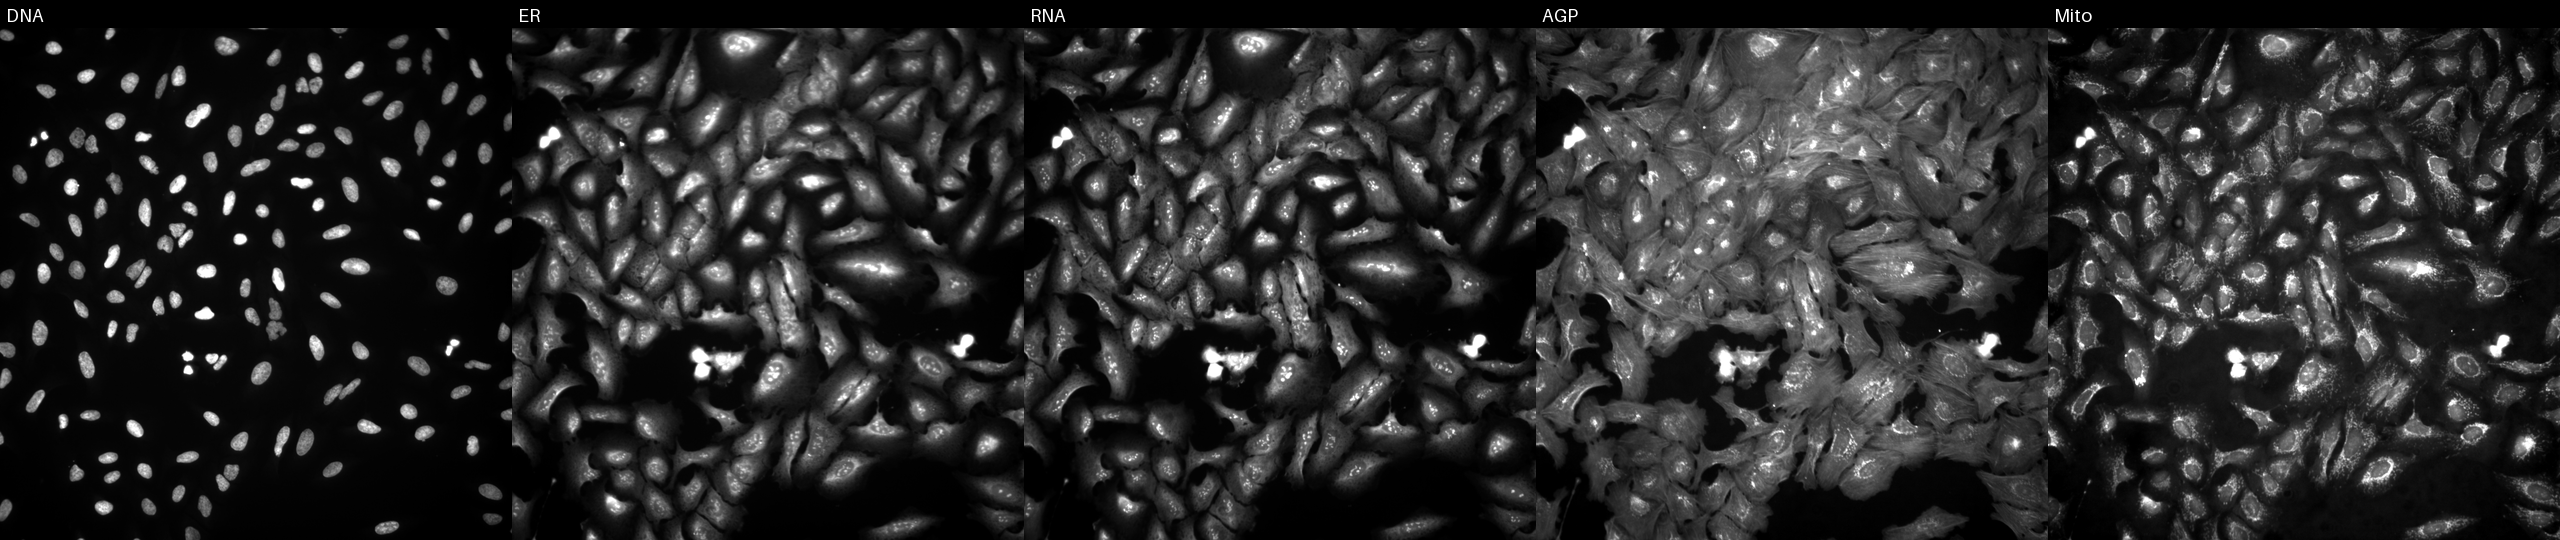
Five-channel Cell Painting image of U2OS cells transduced with an ORF construct for PSMD3. Channels (left→right): DNA, ER, RNA, AGP, and Mito. Source 4, plate BR00124784, well C12.